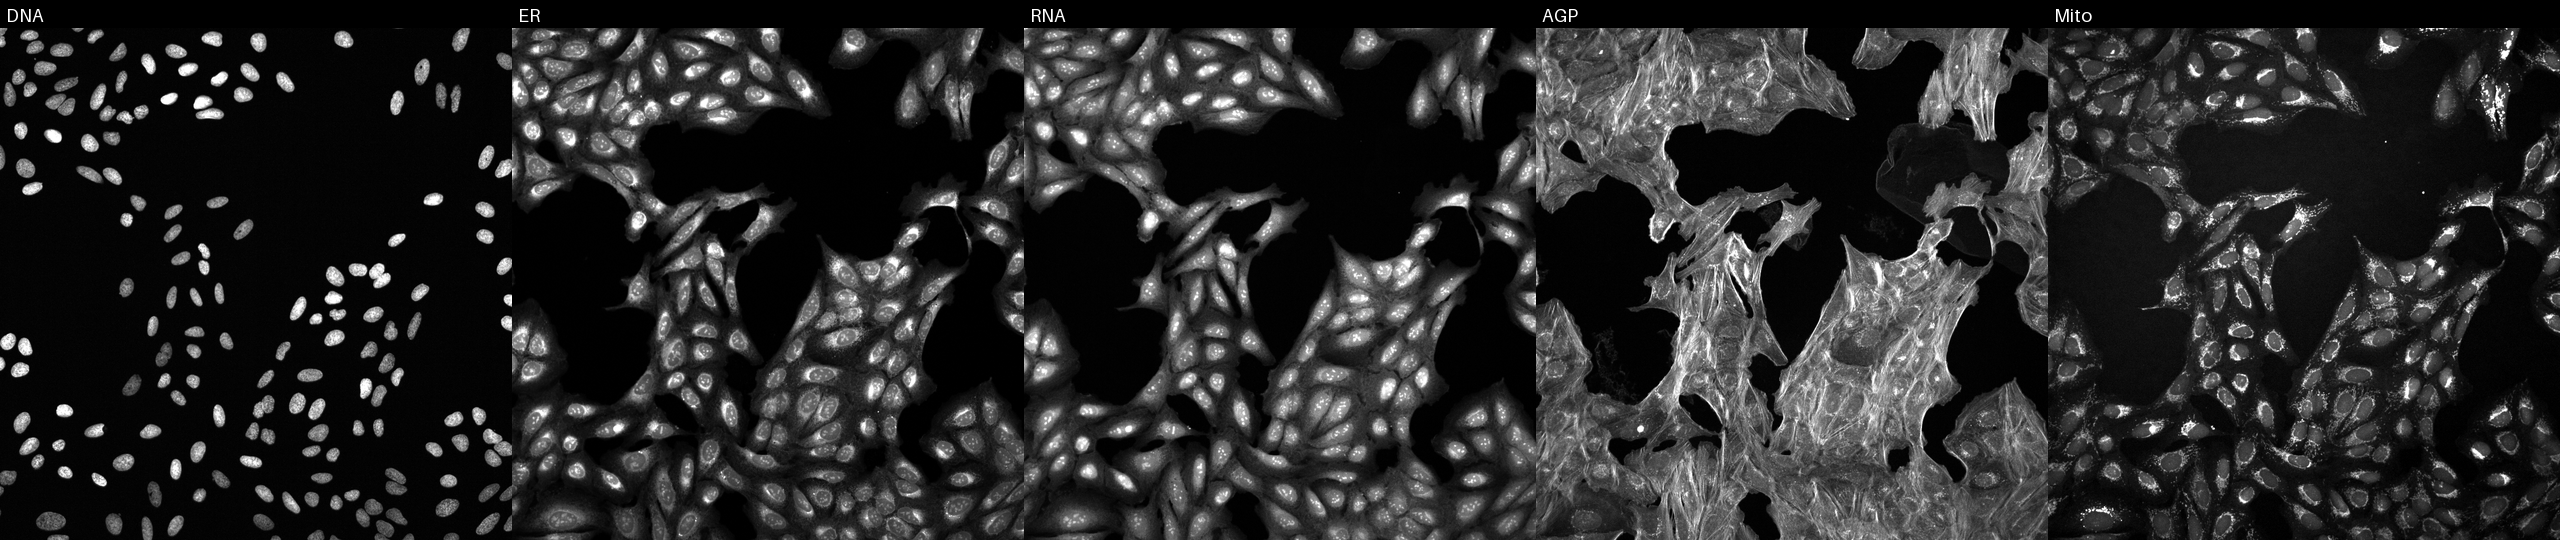
JUMP Cell Painting — TARGET2 plate. U2OS cells exposed to a small-molecule compound (InChIKey VDQLKIBLTMPAHI-UHFFFAOYSA-N). Channels (left→right): Hoechst 33342, concanavalin A, SYTO 14, phalloidin and WGA, MitoTracker. Source 6, plate 110000293081, well B03.